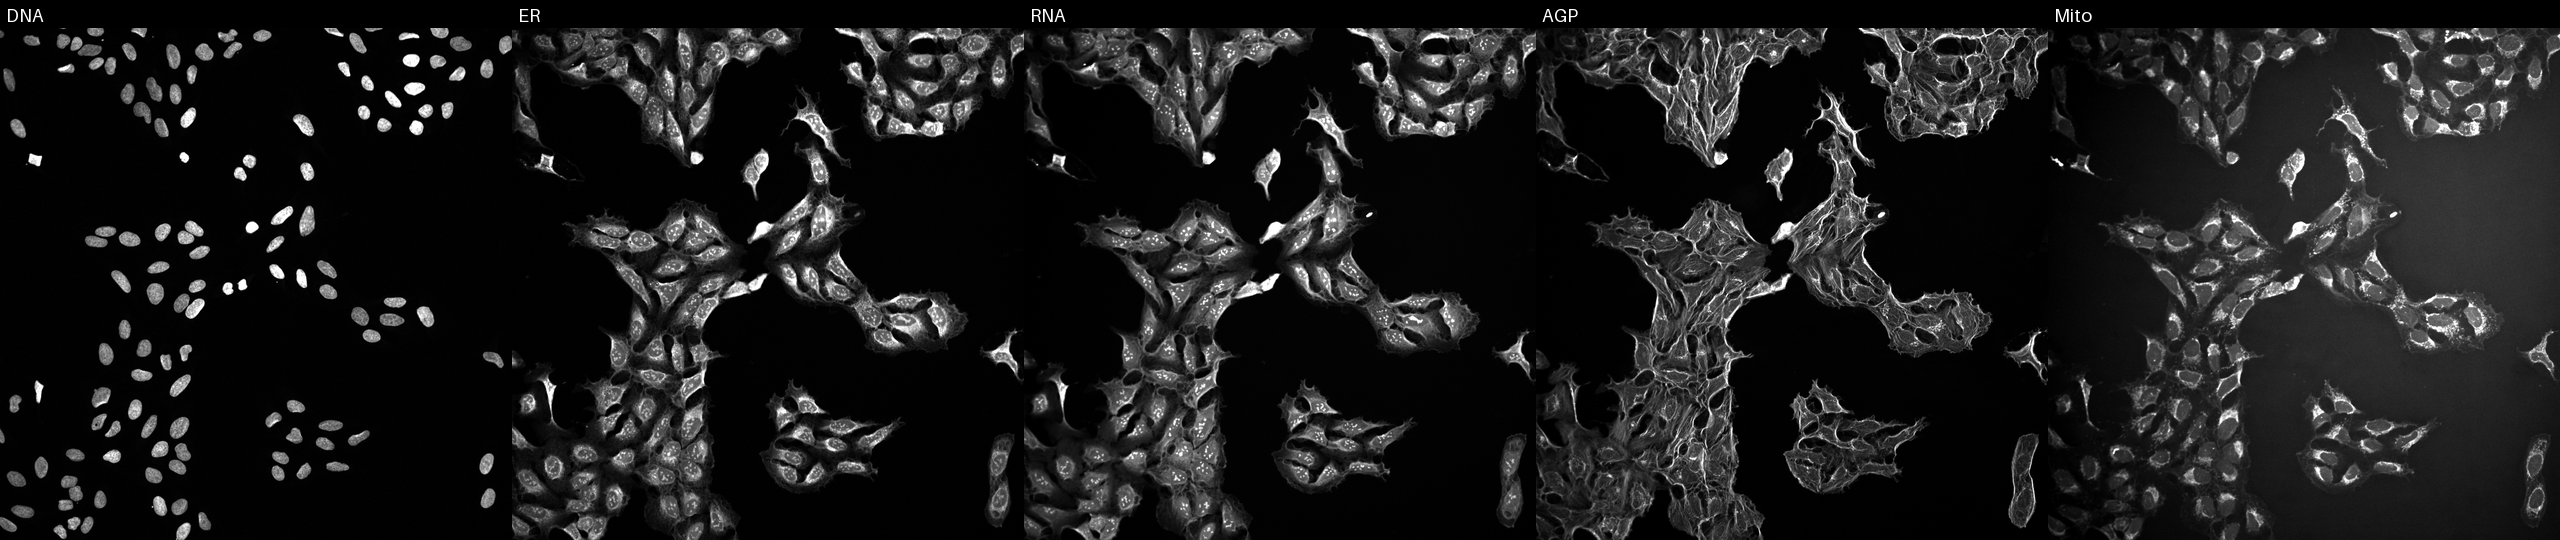
Channels (left→right): DNA (nuclei); ER (endoplasmic reticulum); RNA (nucleoli and cytoplasmic RNA); AGP (actin cytoskeleton, Golgi, and plasma membrane); Mito (mitochondria). U2OS osteosarcoma cells treated with a small-molecule compound (InChIKey NHXLMOGPVYXJNR-UHFFFAOYSA-N) (JUMP id JCP2022_059103). Cell Painting assay, JUMP-CP dataset.